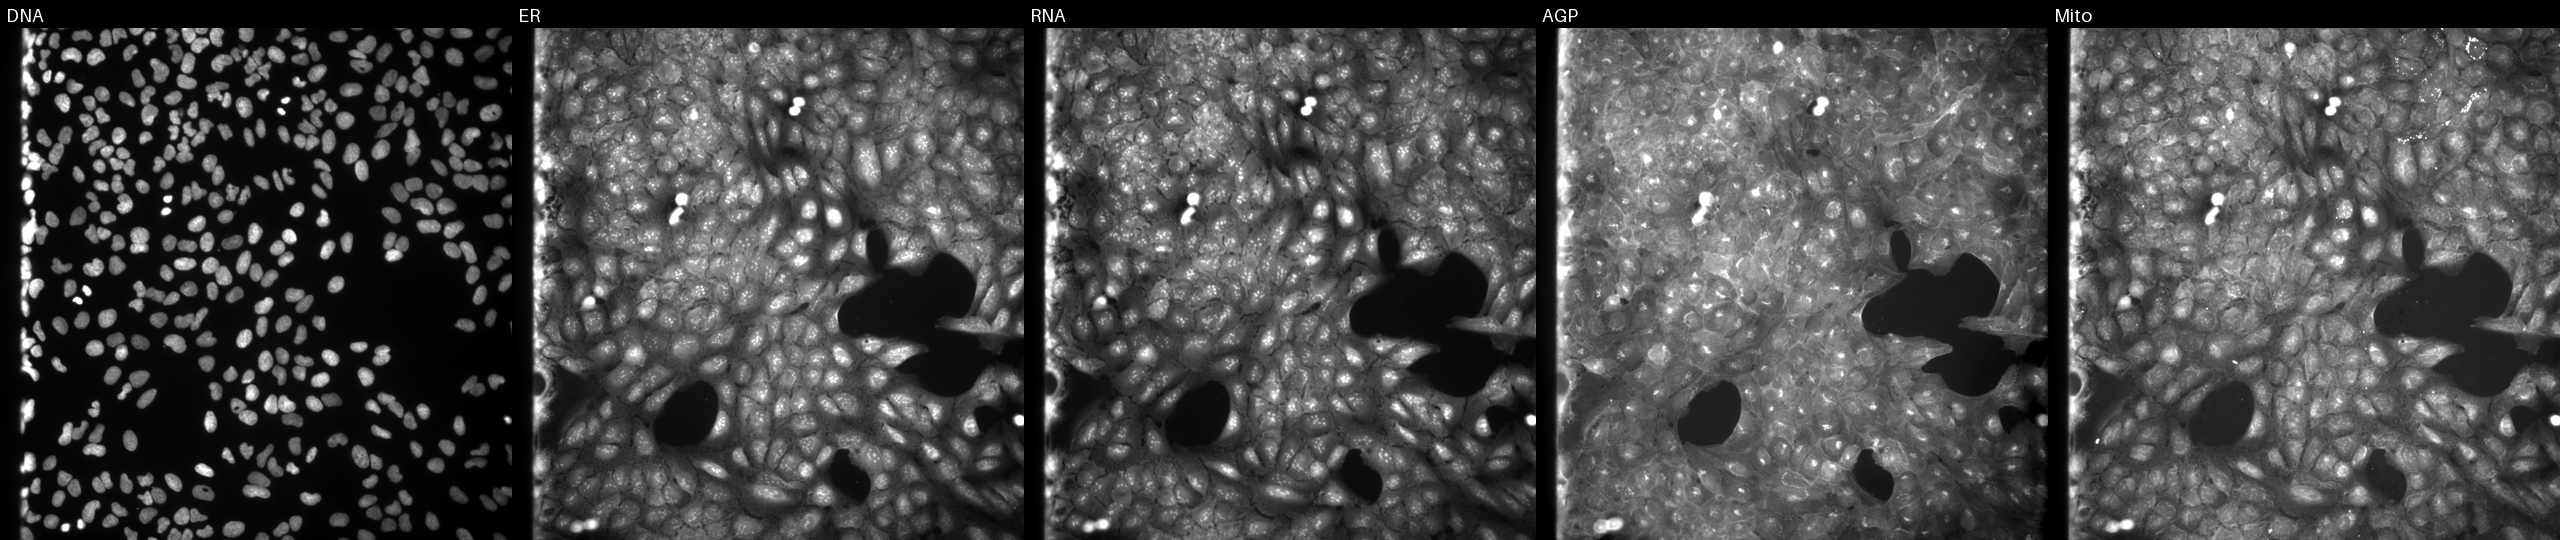
Channels (left→right): DNA, ER, RNA, AGP, and Mito. U2OS osteosarcoma cells exposed to a small-molecule compound (InChIKey OQISIHAJCWICIR-UHFFFAOYSA-N). Cell Painting assay, JUMP-CP dataset.